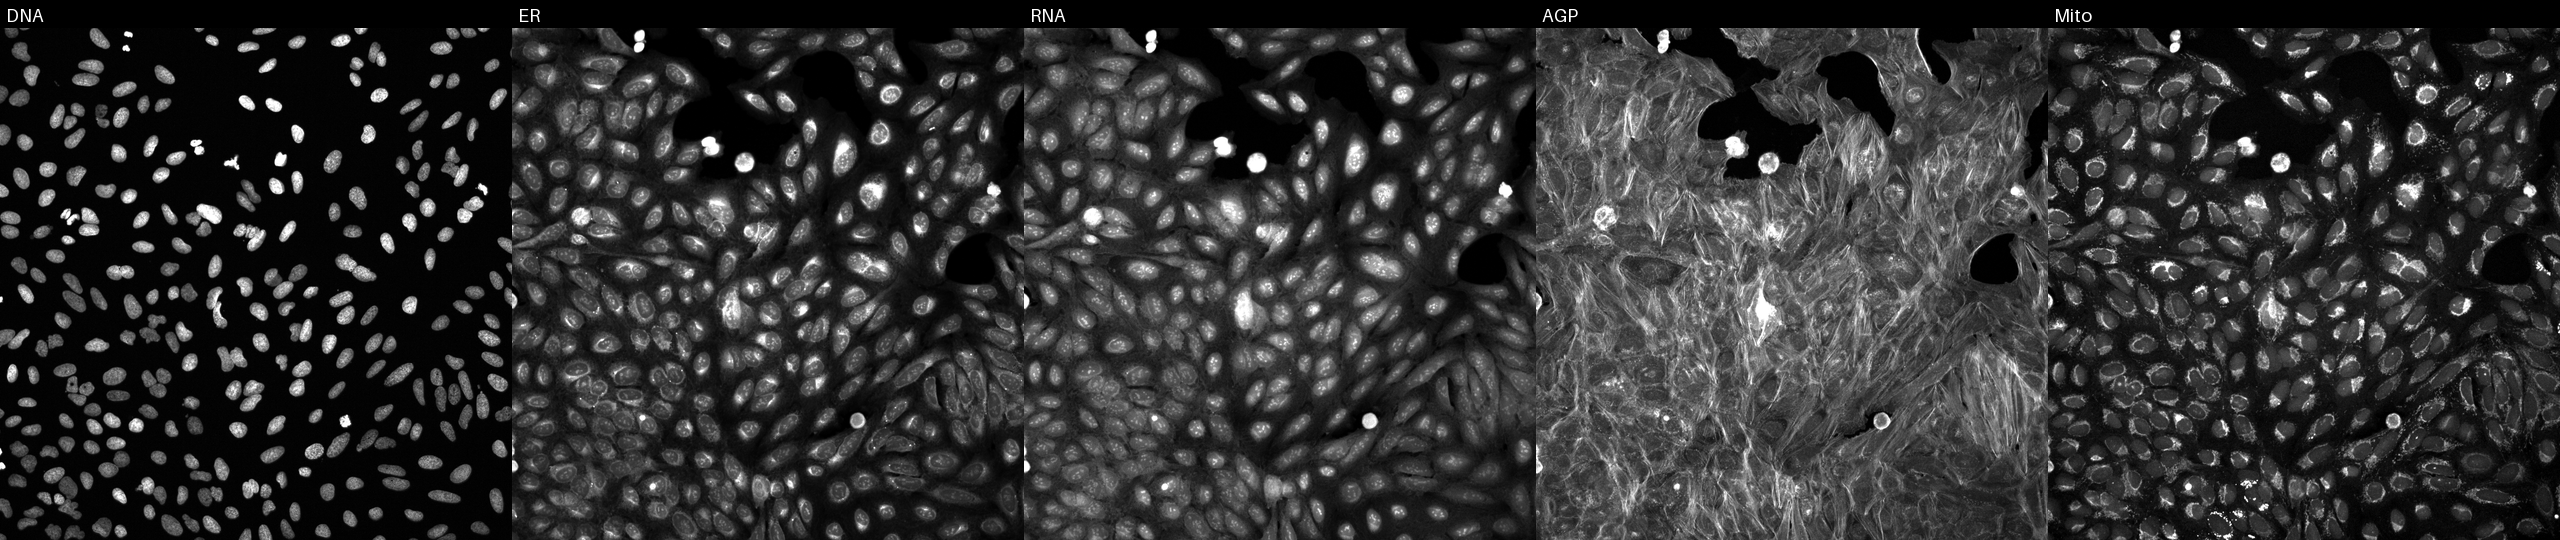
Five-channel Cell Painting image of U2OS cells exposed to a small-molecule compound. From left to right: DNA, ER, RNA, AGP, and Mito.